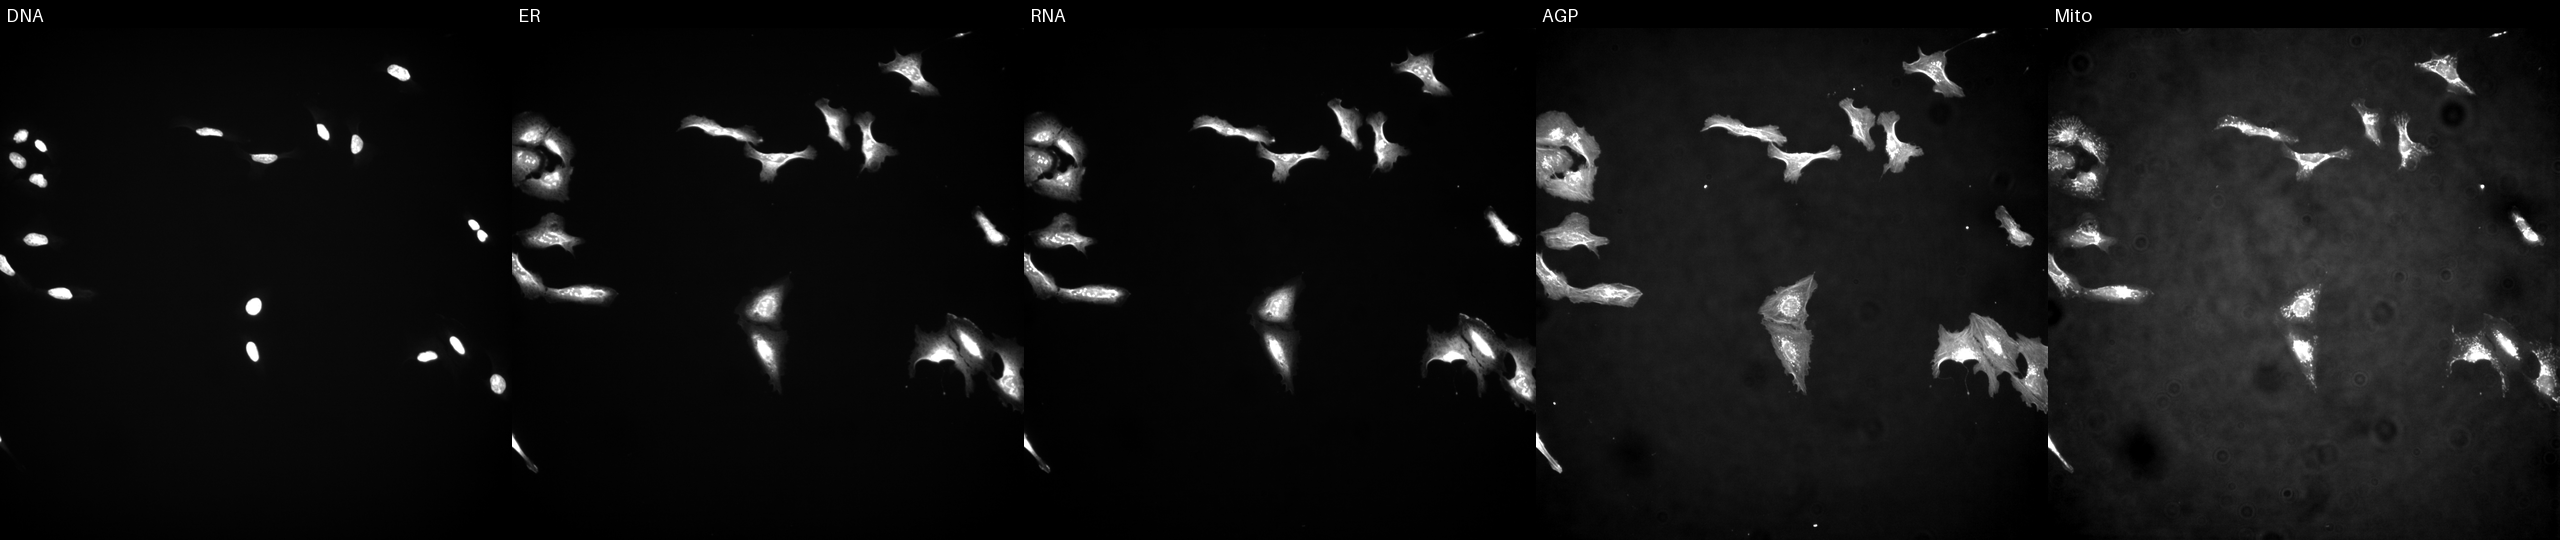
High-content fluorescence microscopy (Cell Painting). Cell line: U2OS. Perturbation: overexpressing C9orf170 via ORF transduction (JUMP id JCP2022_905281). From left to right: Hoechst 33342, concanavalin A, SYTO 14, phalloidin and WGA, MitoTracker. Source 4, plate BR00124784, well L11.